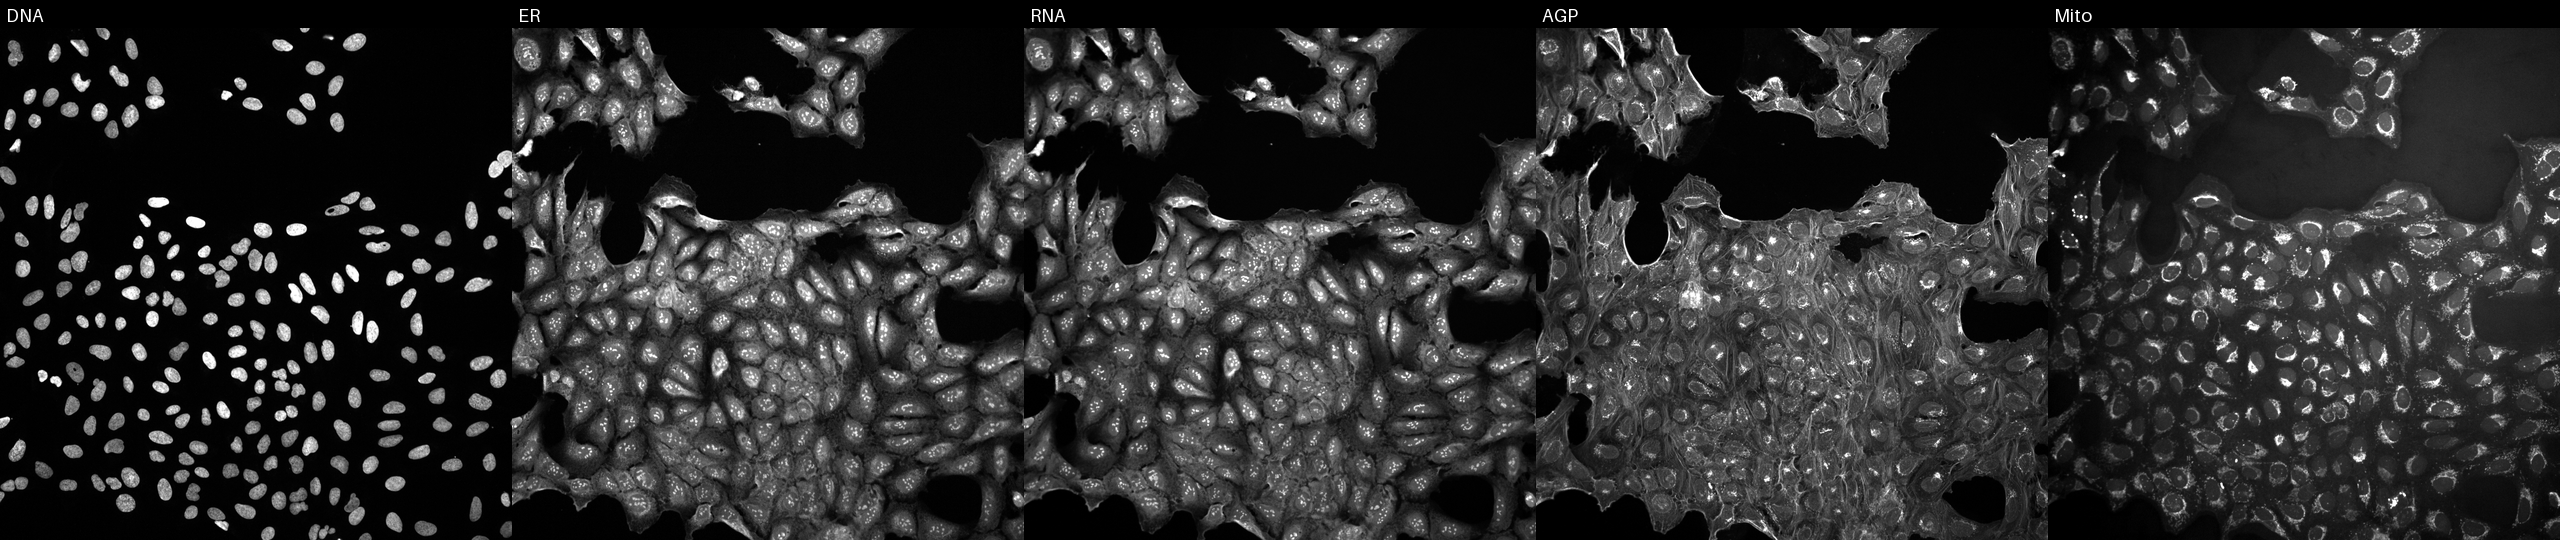
Channels (left→right): DNA (nuclei); ER (endoplasmic reticulum); RNA (nucleoli and cytoplasmic RNA); AGP (actin cytoskeleton, Golgi, and plasma membrane); Mito (mitochondria). U2OS osteosarcoma cells untreated (empty-well control) (JUMP id JCP2022_999999). Cell Painting assay, JUMP-CP dataset.